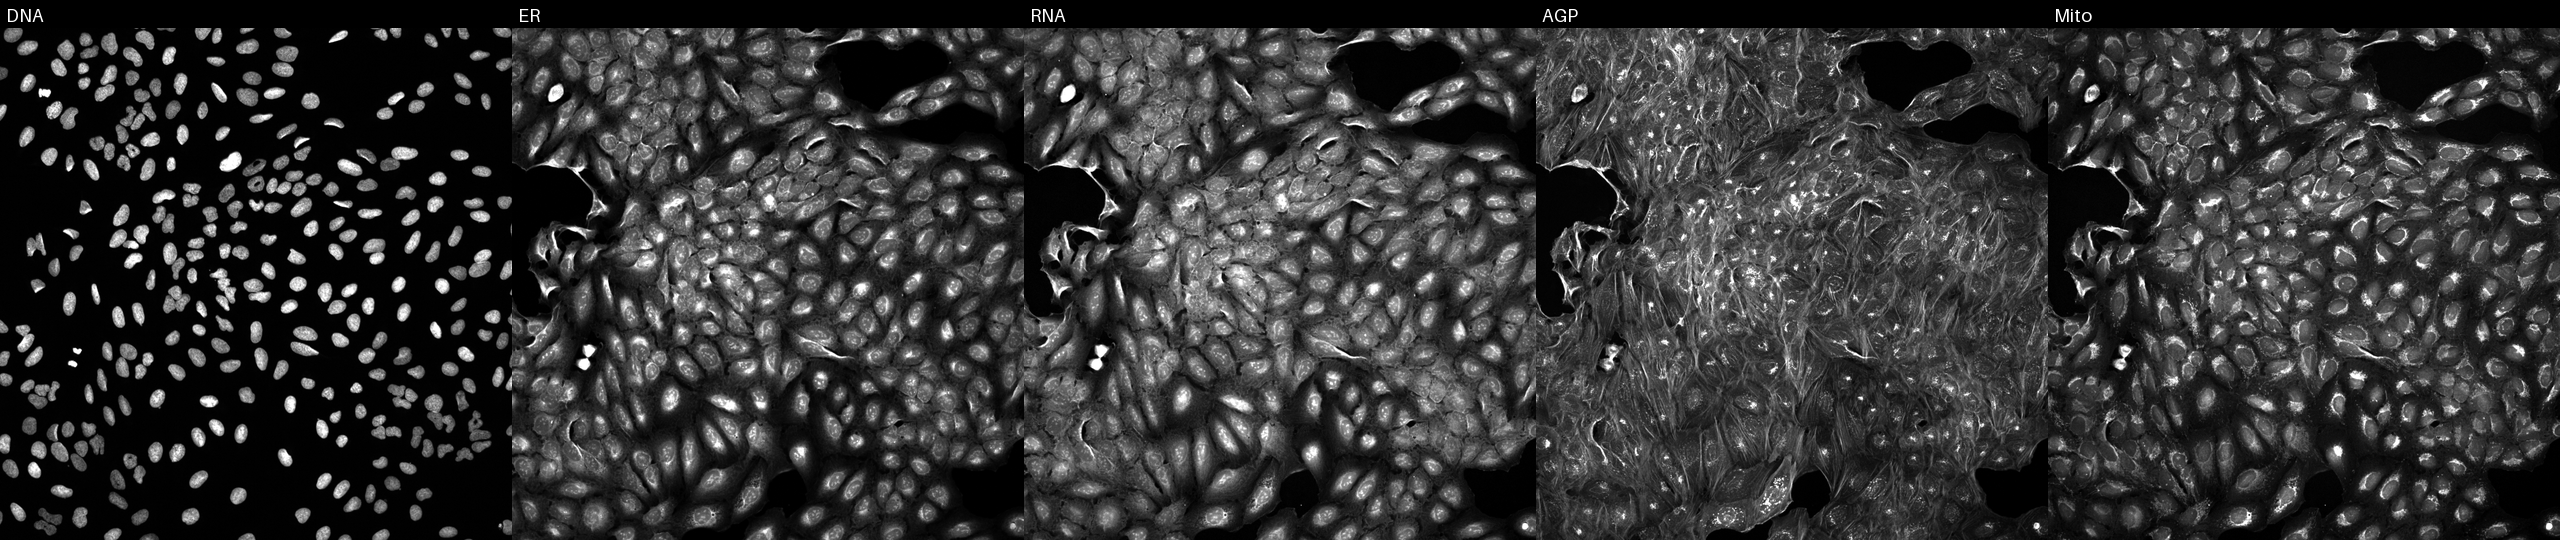
U2OS cells, Cell Painting assay, treated with DMSO vehicle only (negative control). The five panels, left to right, show DNA, ER, RNA, AGP, and Mito. Each panel is percentile-stretched 16-bit fluorescence.